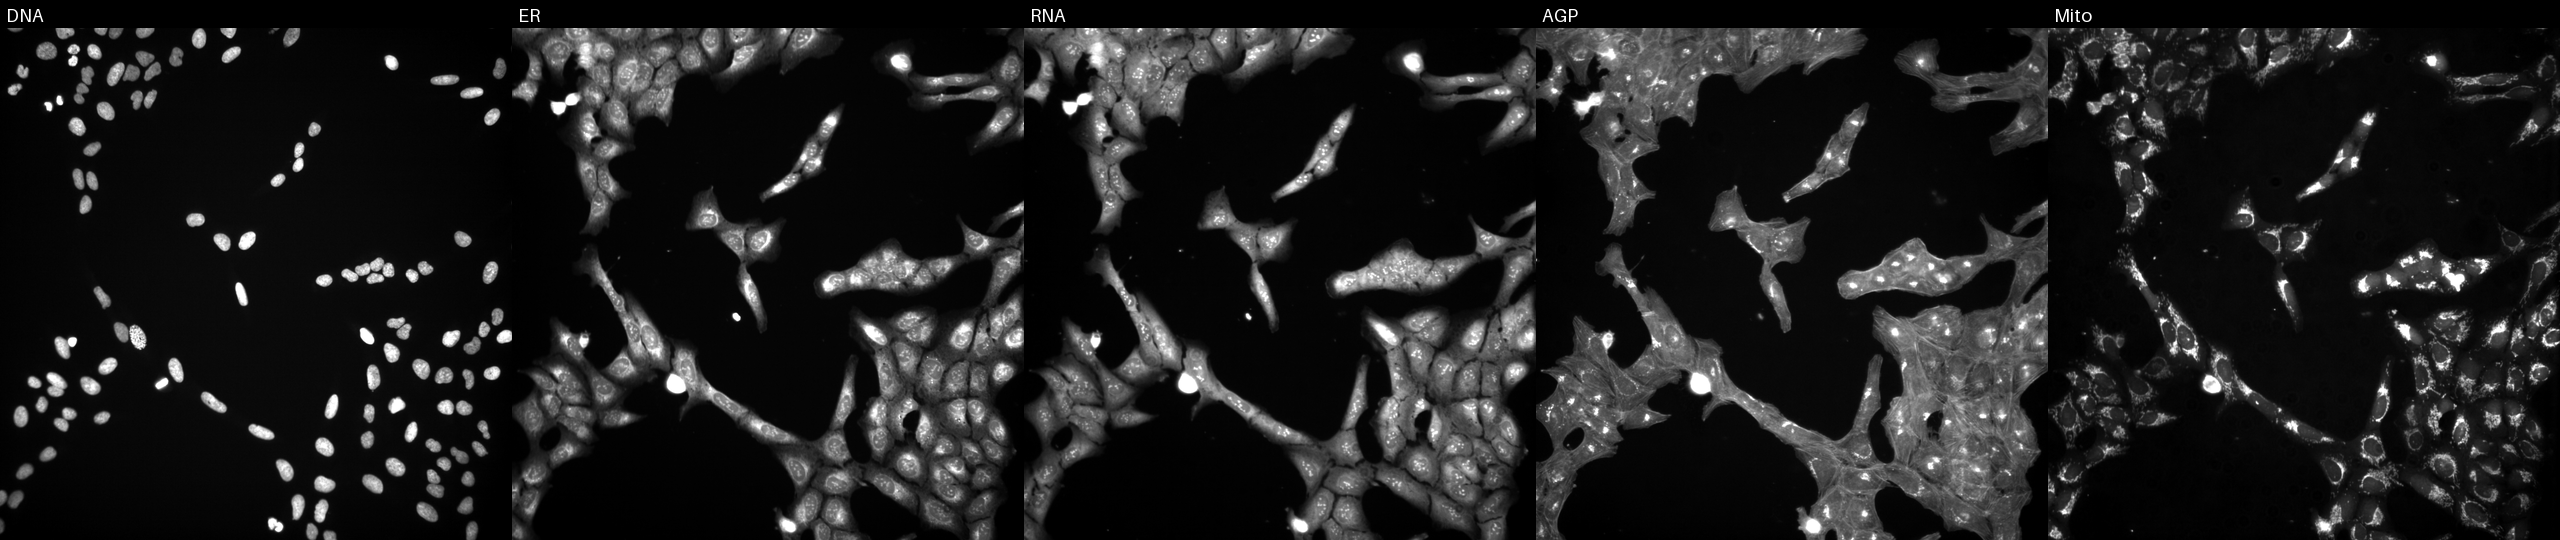
The five panels, left to right, show DNA (nuclei); ER (endoplasmic reticulum); RNA (nucleoli and cytoplasmic RNA); AGP (actin cytoskeleton, Golgi, and plasma membrane); Mito (mitochondria). U2OS osteosarcoma cells exposed to a small-molecule compound (InChIKey SWDNHJMSOJQZAK-UHFFFAOYSA-N). Cell Painting assay, JUMP-CP dataset. Source 3, plate BR5867b3, well K21.